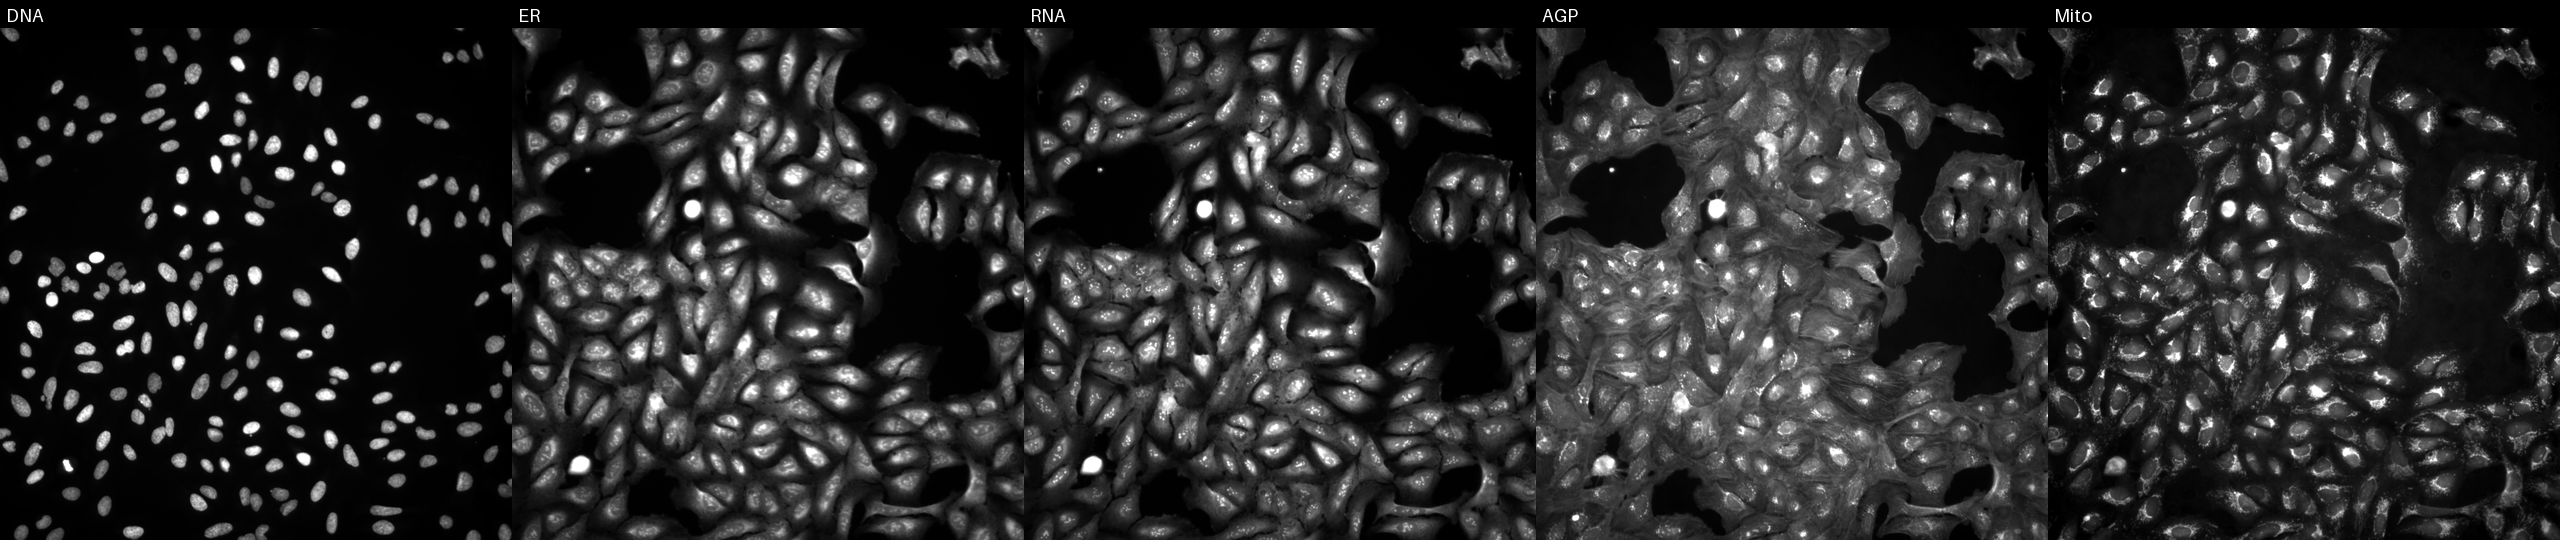
High-content fluorescence microscopy (Cell Painting). Cell line: U2OS. Perturbation: in an empty control well (no perturbation) (JUMP id JCP2022_999999). Panels show, left to right, Hoechst 33342, concanavalin A, SYTO 14, phalloidin and WGA, MitoTracker.